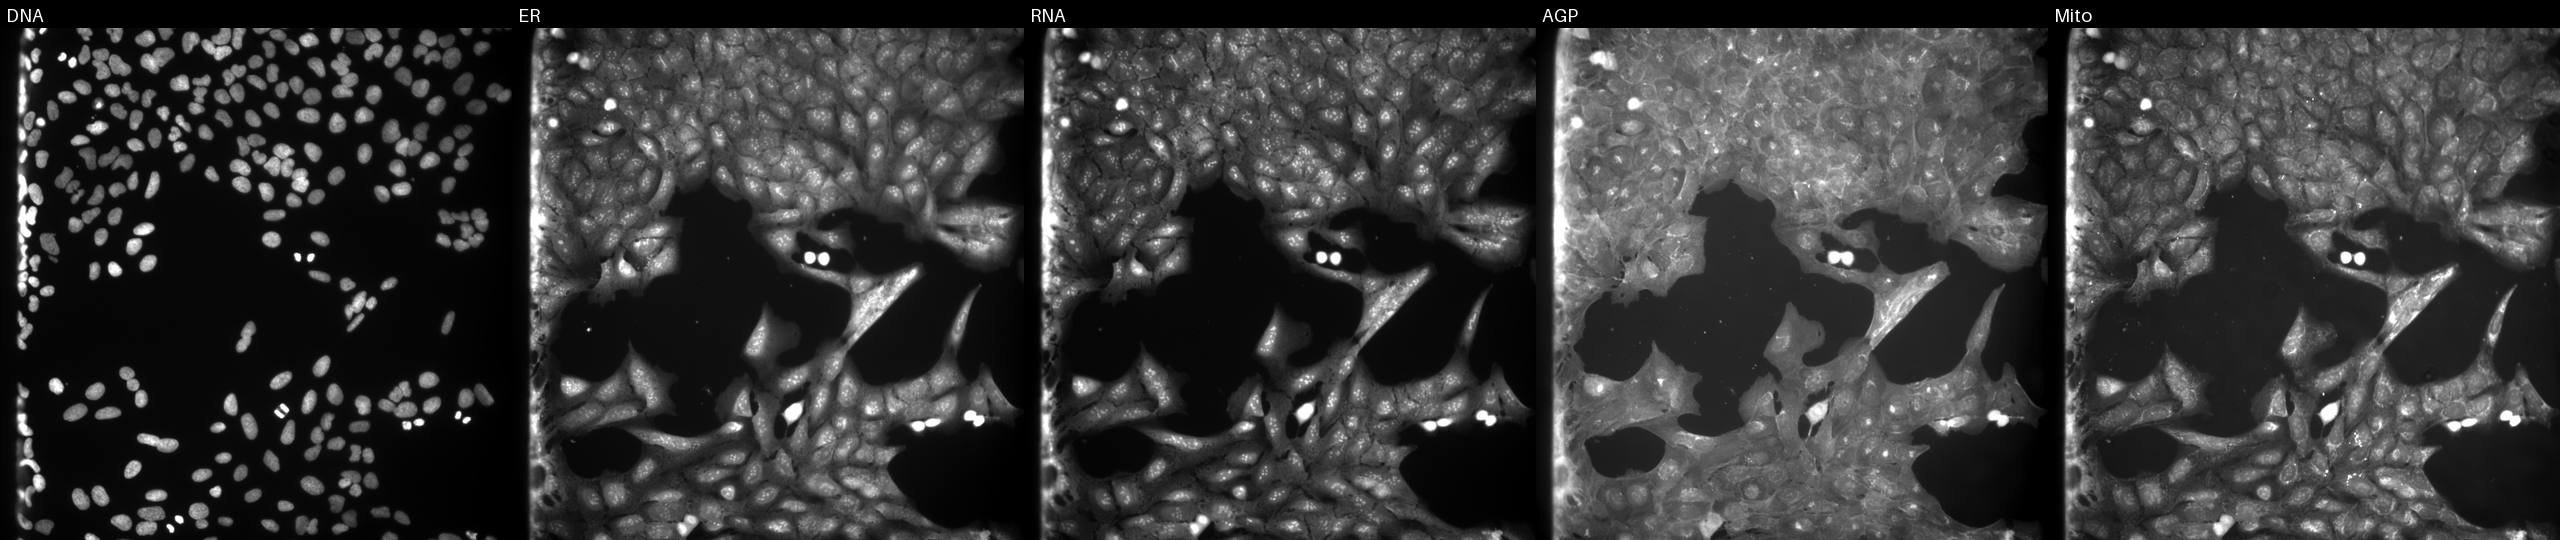
The five panels, left to right, show Hoechst 33342, concanavalin A, SYTO 14, phalloidin and WGA, MitoTracker. U2OS osteosarcoma cells exposed to a small-molecule compound (InChIKey BGDYWGHYOLNDJU-UHFFFAOYSA-N). Cell Painting assay, JUMP-CP dataset.